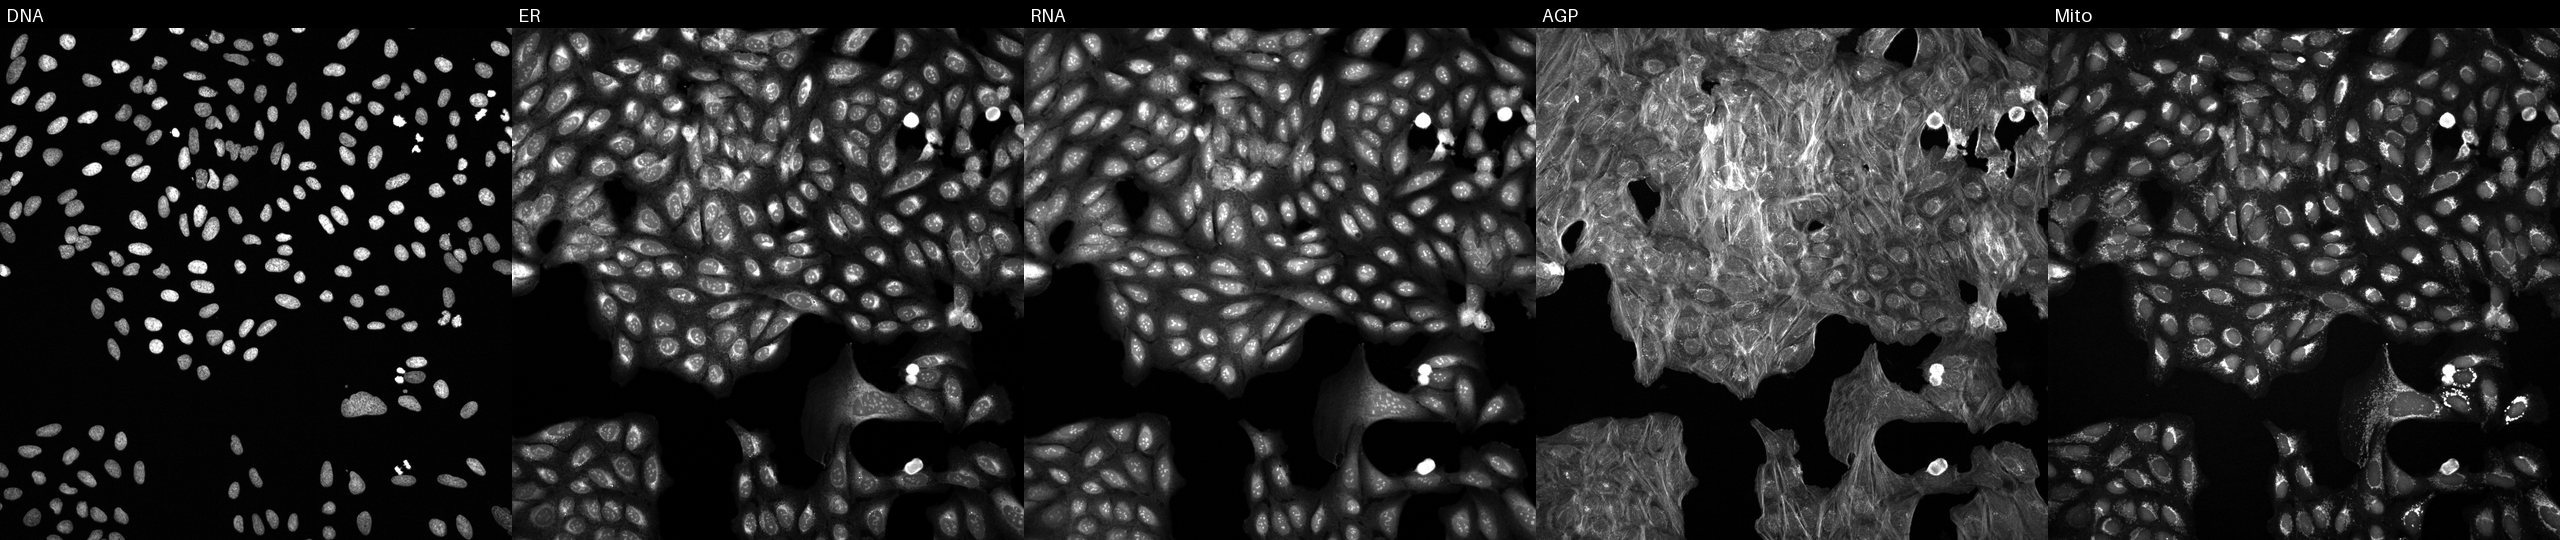
Five-channel Cell Painting image of U2OS cells exposed to a small-molecule compound (InChIKey UPWGQKDVAURUGE-UHFFFAOYSA-N) (JUMP id JCP2022_090768). From left to right: Hoechst 33342, concanavalin A, SYTO 14, phalloidin and WGA, MitoTracker. Source 6, plate 110000293093, well P14.